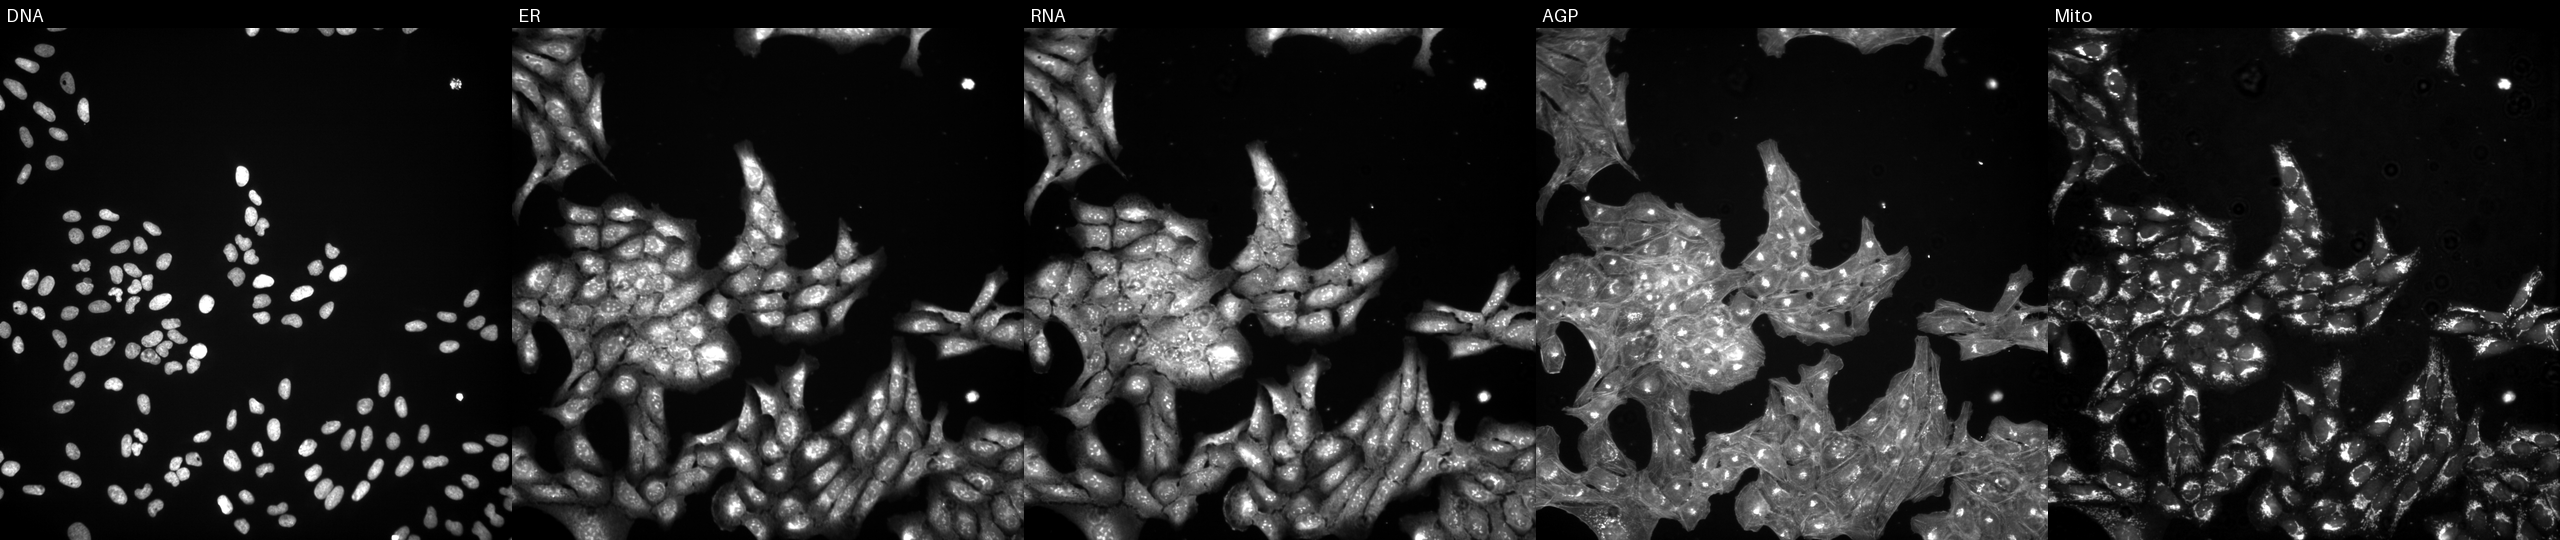
This image strip shows the five Cell Painting channels for a single field of U2OS cells exposed to a small-molecule compound (InChIKey GRPFFRUWJFDTTI-UHFFFAOYSA-N) (JUMP id JCP2022_027319). The five panels, left to right, show Hoechst 33342, concanavalin A, SYTO 14, phalloidin and WGA, MitoTracker.